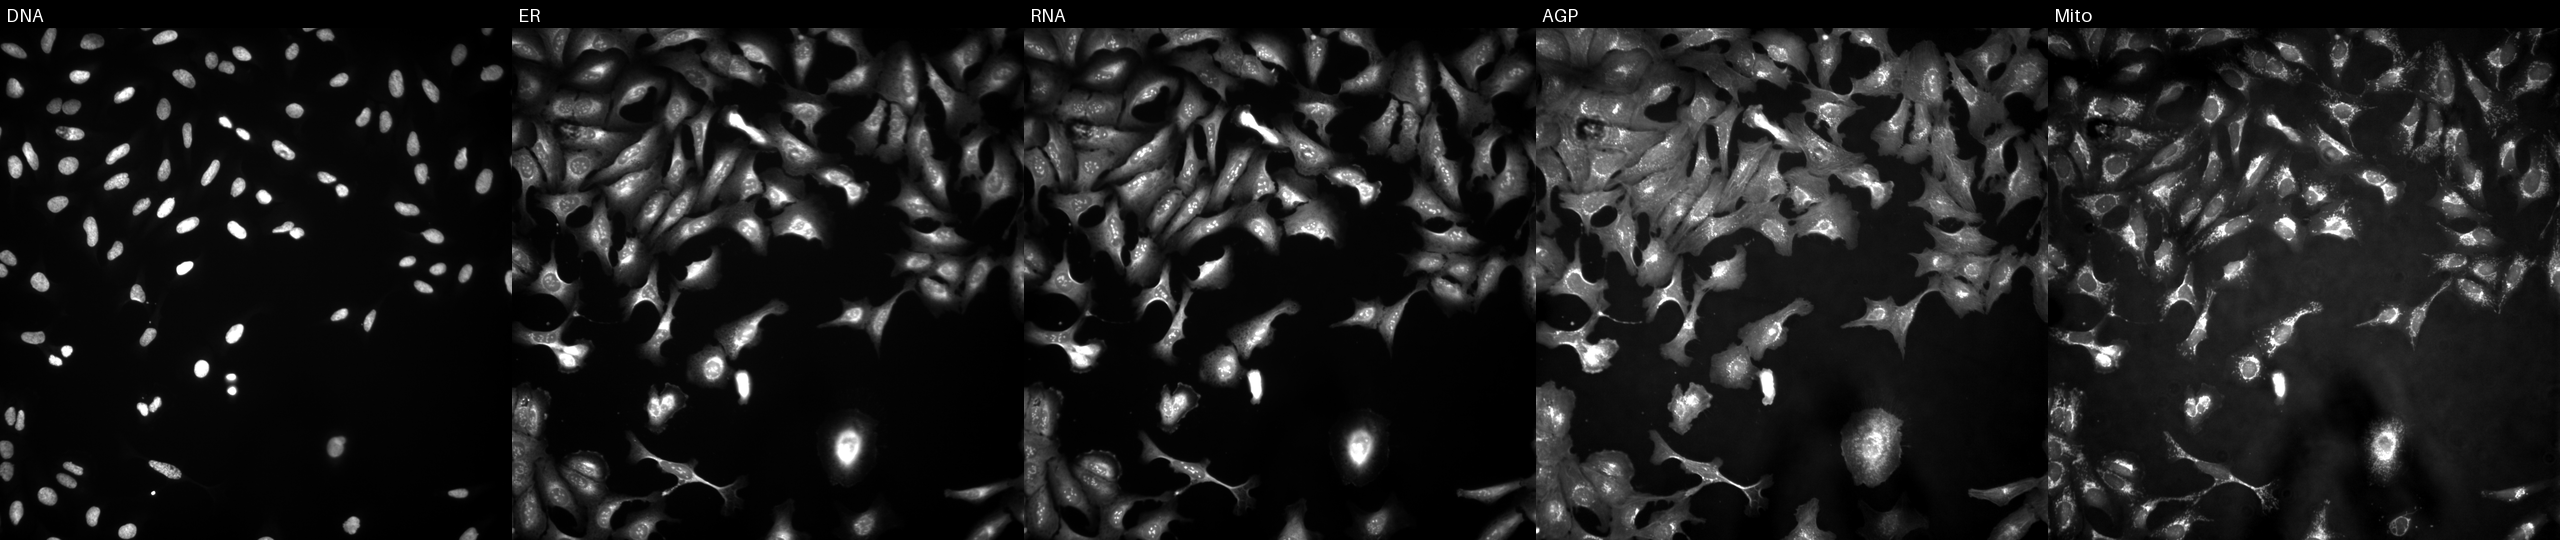
This image strip shows the five Cell Painting channels for a single field of U2OS cells overexpressing CORO6 via ORF transduction (JUMP id JCP2022_912015). The five panels, left to right, show DNA (nuclei); ER (endoplasmic reticulum); RNA (nucleoli and cytoplasmic RNA); AGP (actin cytoskeleton, Golgi, and plasma membrane); Mito (mitochondria). Source 4, plate BR00121543, well I23.